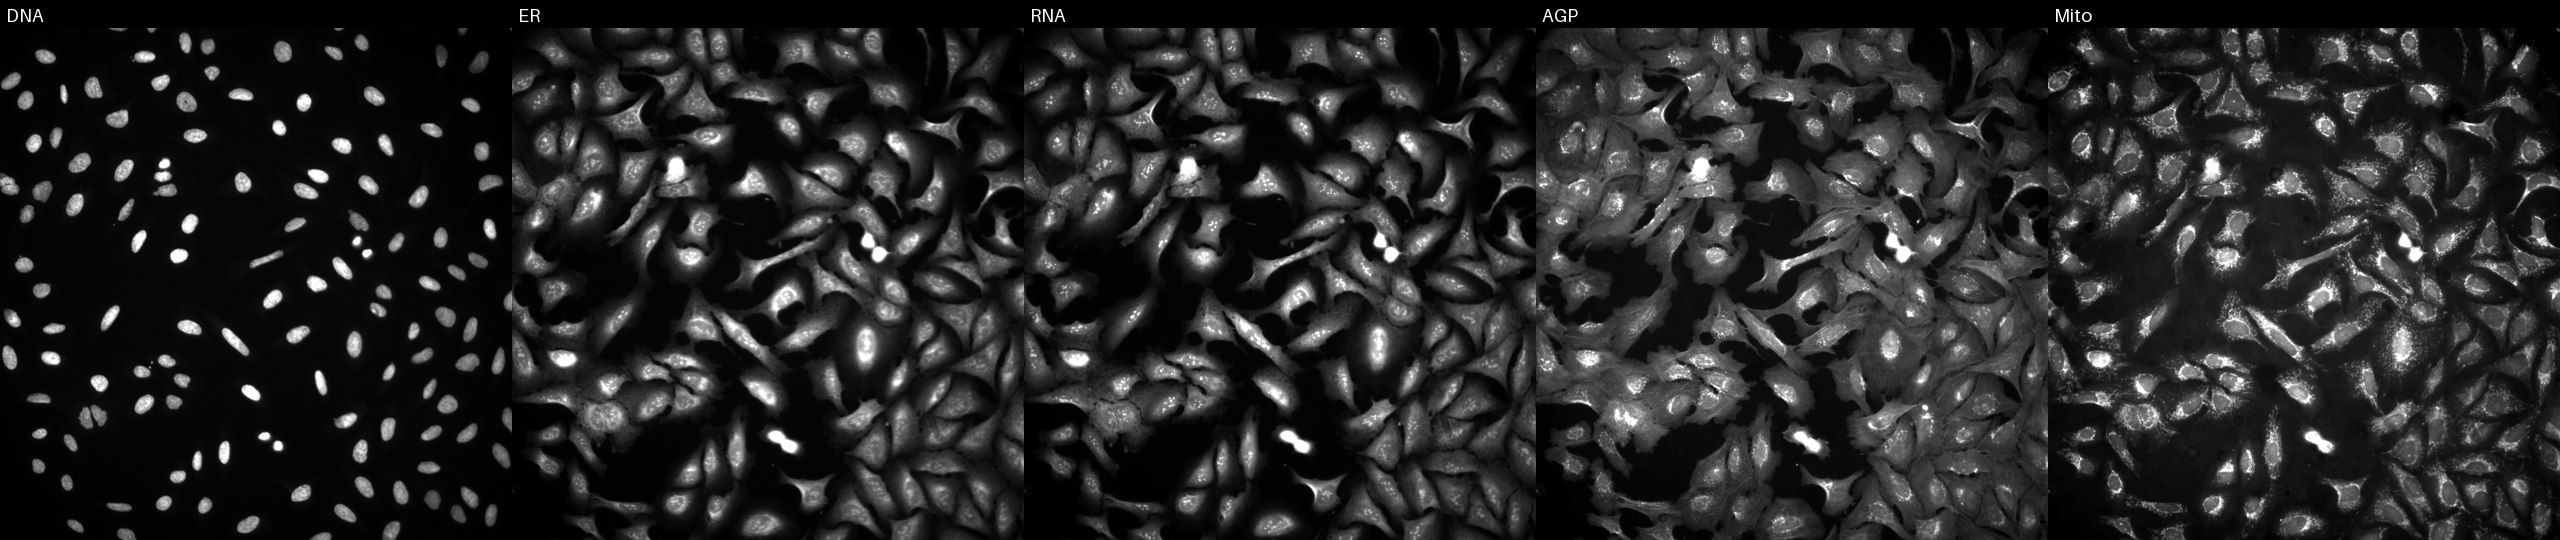
High-content fluorescence microscopy (Cell Painting). Cell line: U2OS. Perturbation: expressing HcRed (ORF negative control). From left to right: DNA (nuclei); ER (endoplasmic reticulum); RNA (nucleoli and cytoplasmic RNA); AGP (actin cytoskeleton, Golgi, and plasma membrane); Mito (mitochondria).